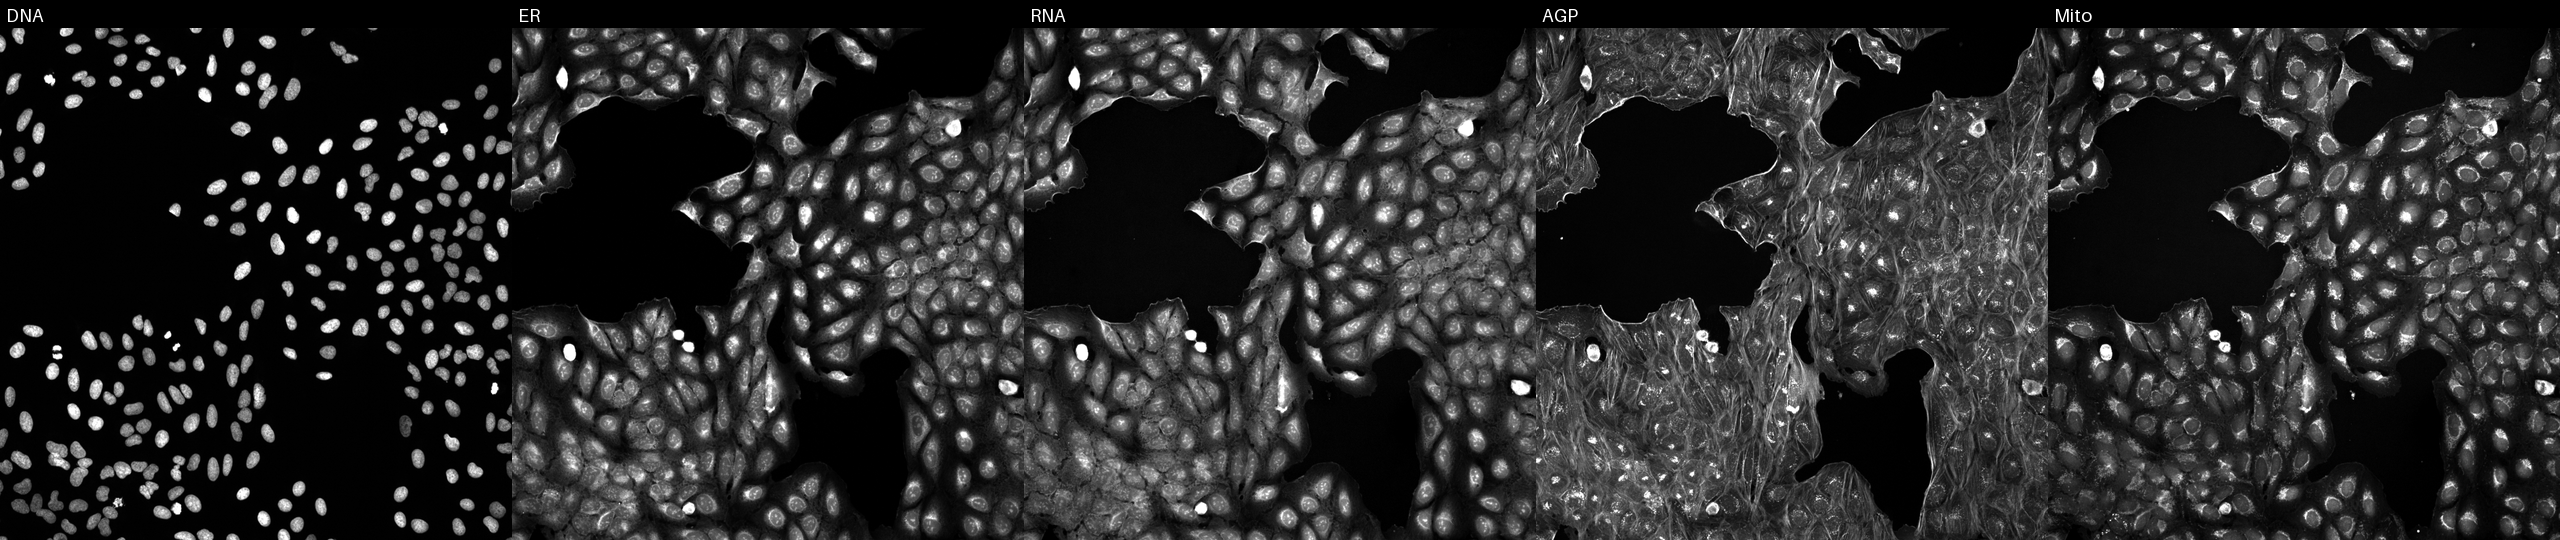
From left to right: DNA (nuclei); ER (endoplasmic reticulum); RNA (nucleoli and cytoplasmic RNA); AGP (actin cytoskeleton, Golgi, and plasma membrane); Mito (mitochondria). U2OS osteosarcoma cells exposed to a small-molecule compound (InChIKey ULYONBAOIMCNEH-UHFFFAOYSA-N) [SMILES: COc1ccc(Cl)cc1C1(F)C(=O)Nc2cc(C(F)(F)F)ccc21] (JUMP id JCP2022_090051). Cell Painting assay, JUMP-CP dataset. Source 5, plate ACPJUM032, well H23.